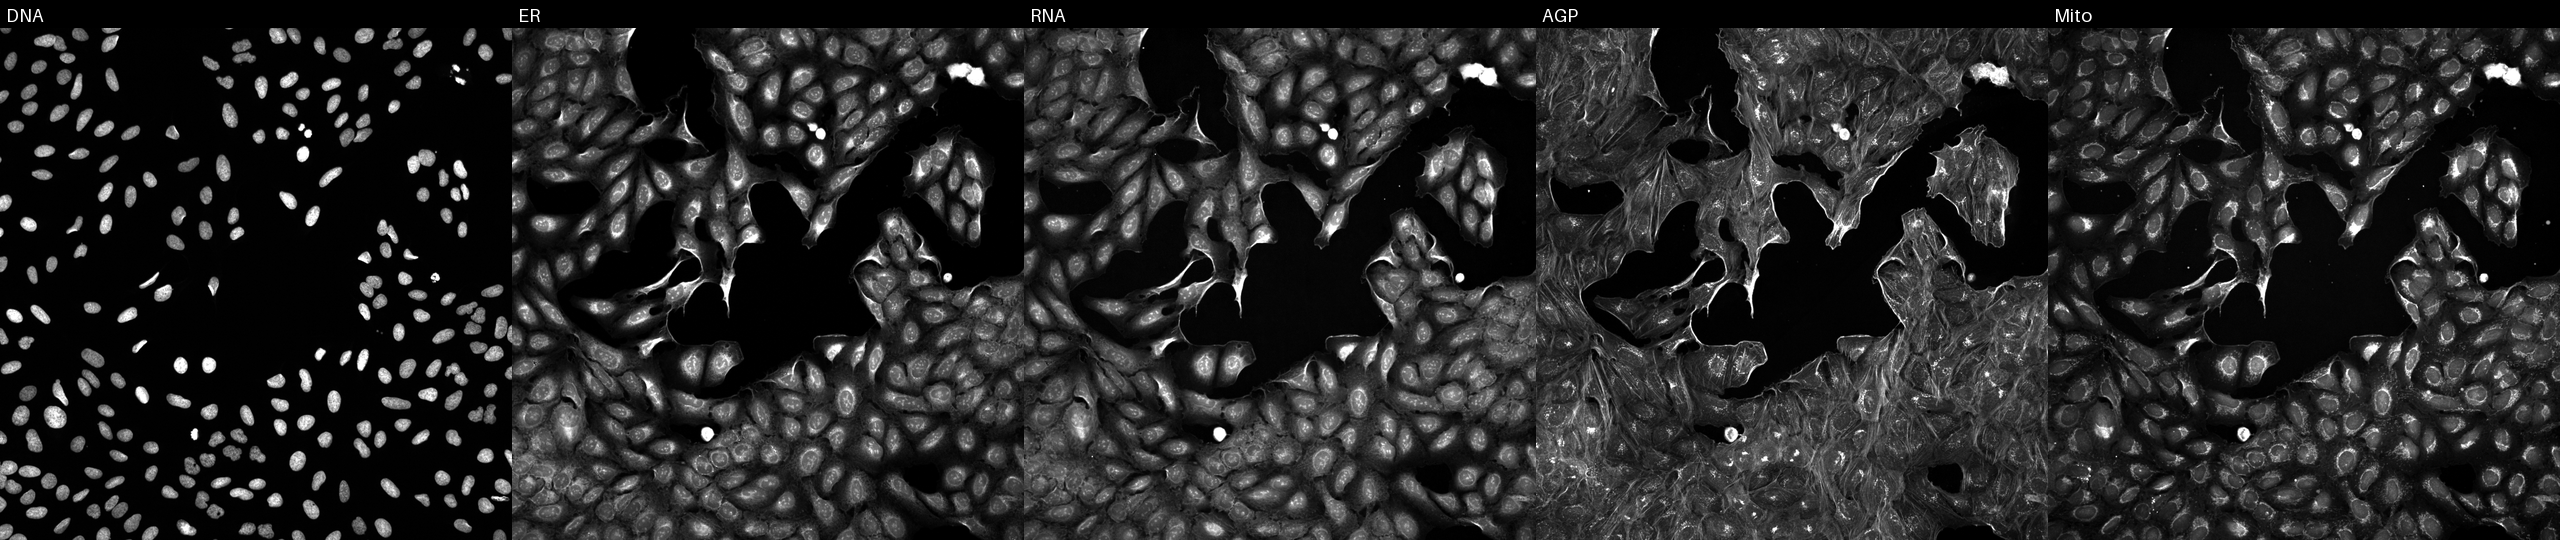
High-content fluorescence microscopy (Cell Painting). Cell line: U2OS. Perturbation: perturbed with a small-molecule compound (InChIKey QESQGTFWEQMCMH-UHFFFAOYSA-N) [SMILES: O=C(CSc1nc2c(c(=O)n1-c1ccccc1)SCC2)N=c1ccc(-c2ccccc2)c[nH]1]. From left to right: DNA (nuclei); ER (endoplasmic reticulum); RNA (nucleoli and cytoplasmic RNA); AGP (actin cytoskeleton, Golgi, and plasma membrane); Mito (mitochondria).